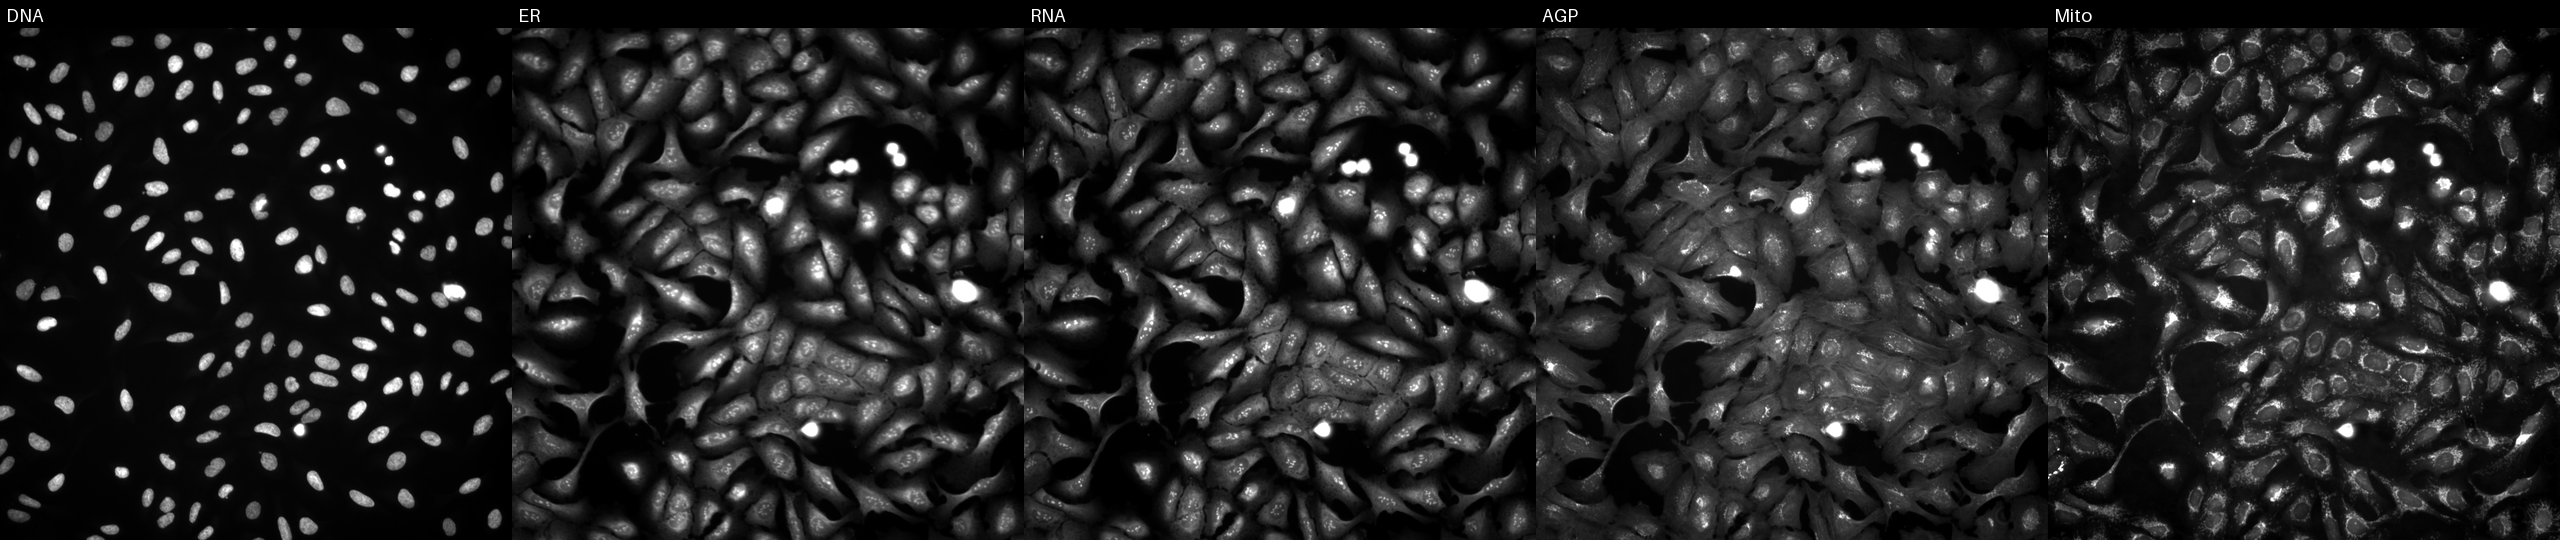
Five-channel Cell Painting image of U2OS cells with ANKS6 overexpressed (ORF). Panels show, left to right, DNA (nuclei); ER (endoplasmic reticulum); RNA (nucleoli and cytoplasmic RNA); AGP (actin cytoskeleton, Golgi, and plasma membrane); Mito (mitochondria).